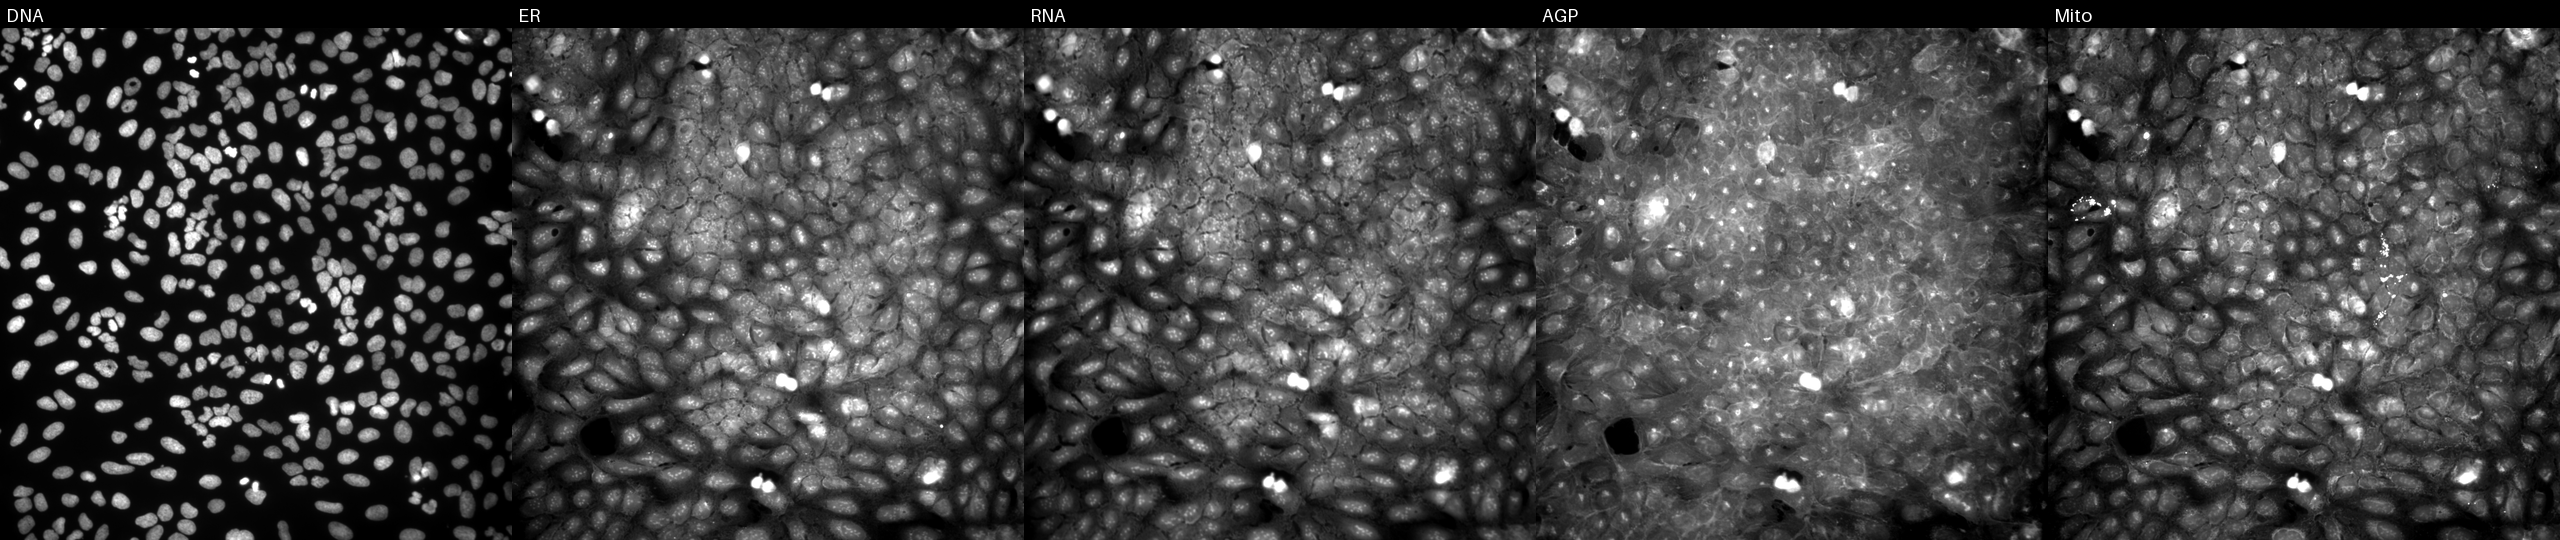
Channels (left→right): DNA, ER, RNA, AGP, and Mito. U2OS osteosarcoma cells perturbed with a small-molecule compound (JUMP id JCP2022_066897). Cell Painting assay, JUMP-CP dataset. Source 9, plate GR00003382, well N30.